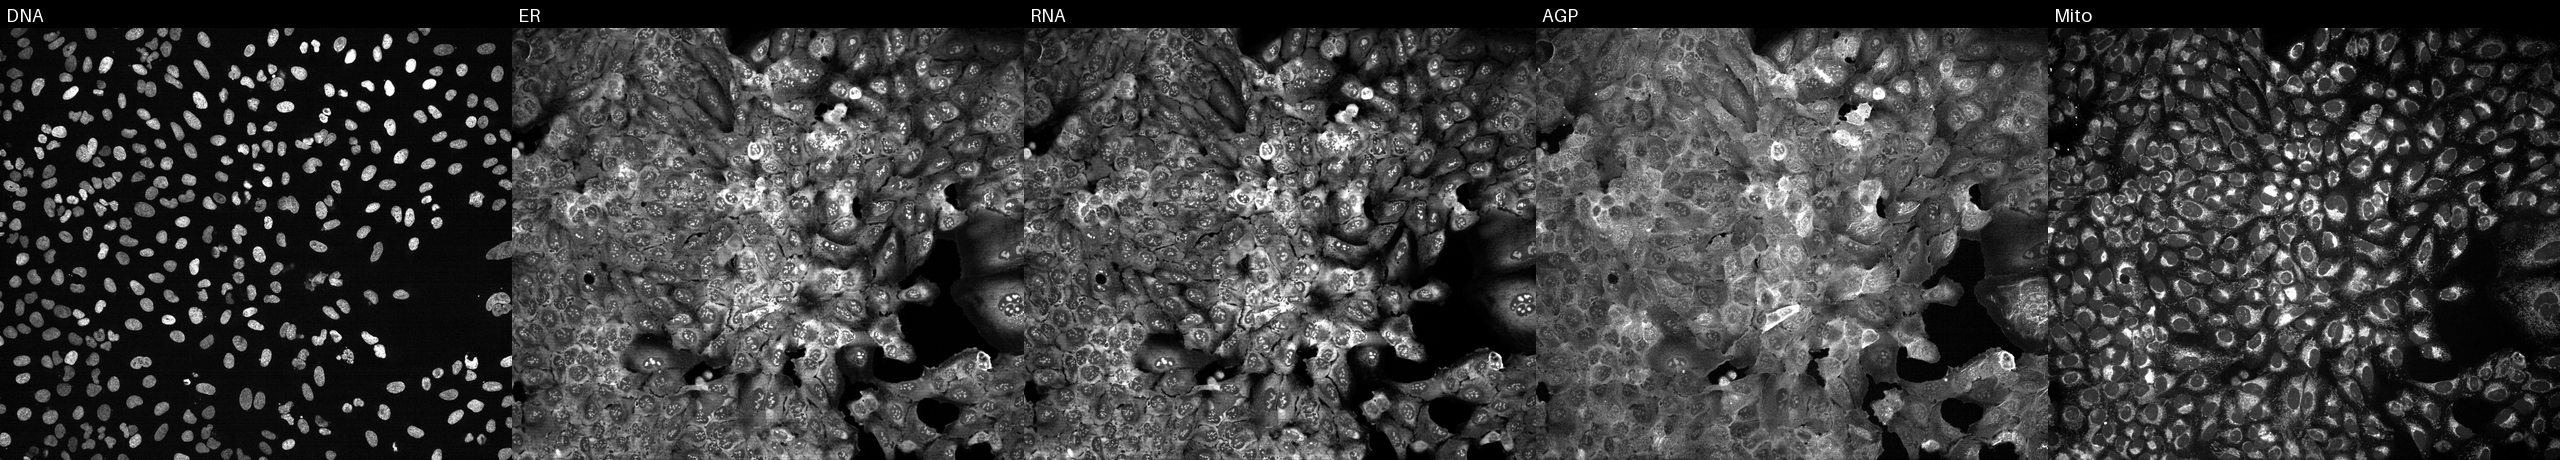
High-content fluorescence microscopy (Cell Painting). Cell line: U2OS. Perturbation: following CRISPR knockout of NLRP2 (JUMP id JCP2022_804606). The five panels, left to right, show DNA, ER, RNA, AGP, and Mito. Source 13, plate CP-CC9-R3-01, well P14.